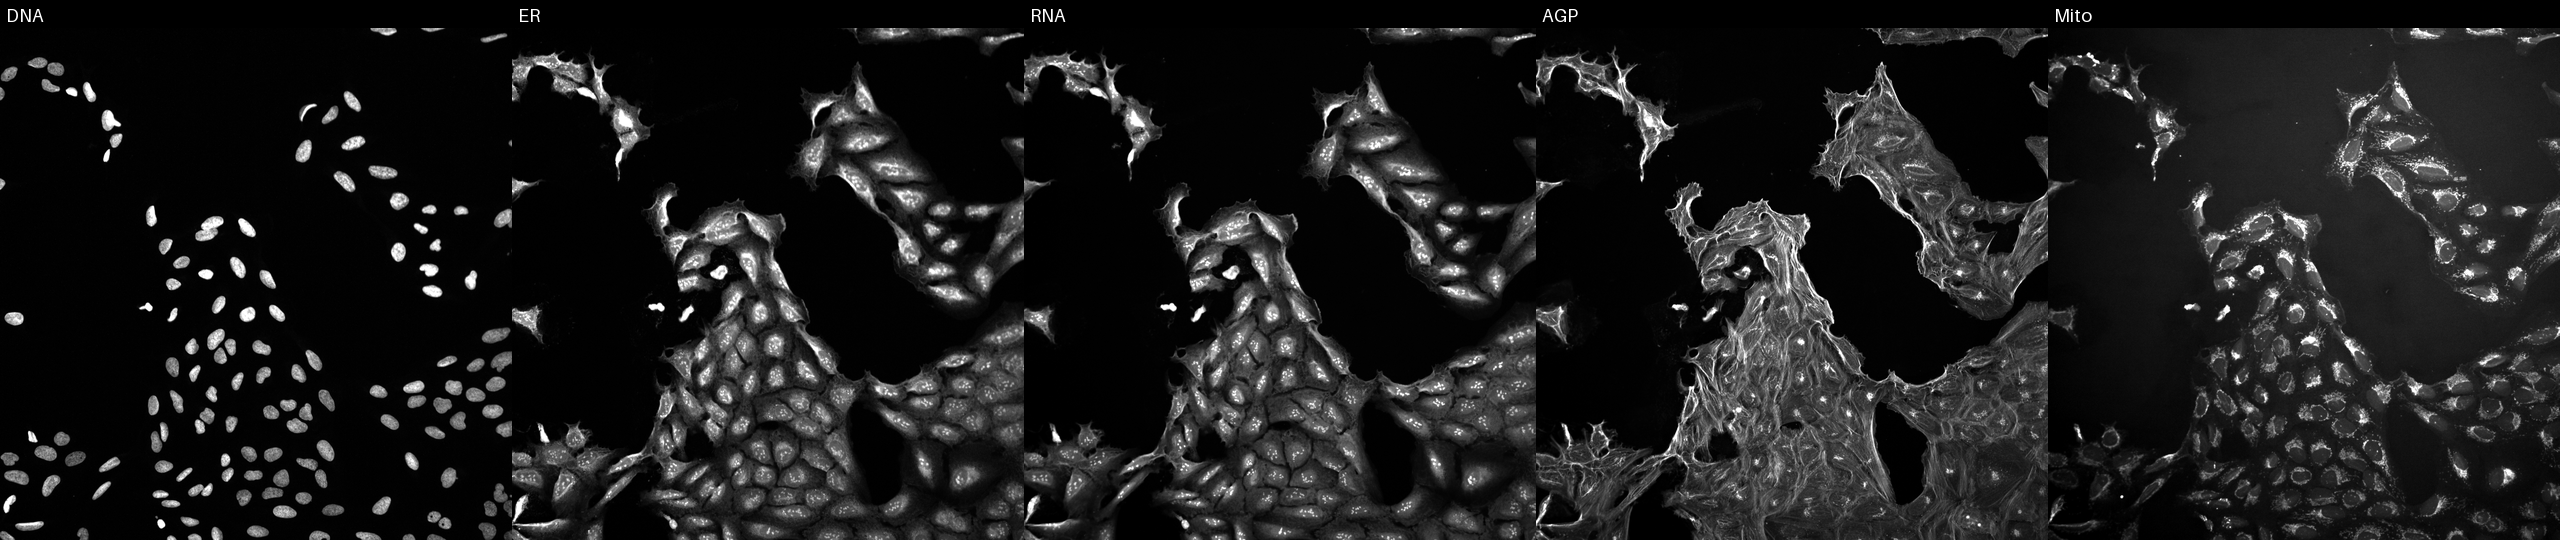
U2OS cells, Cell Painting assay, treated with a small-molecule compound (JUMP id JCP2022_069285). From left to right: Hoechst 33342, concanavalin A, SYTO 14, phalloidin and WGA, MitoTracker. Each panel is percentile-stretched 16-bit fluorescence.